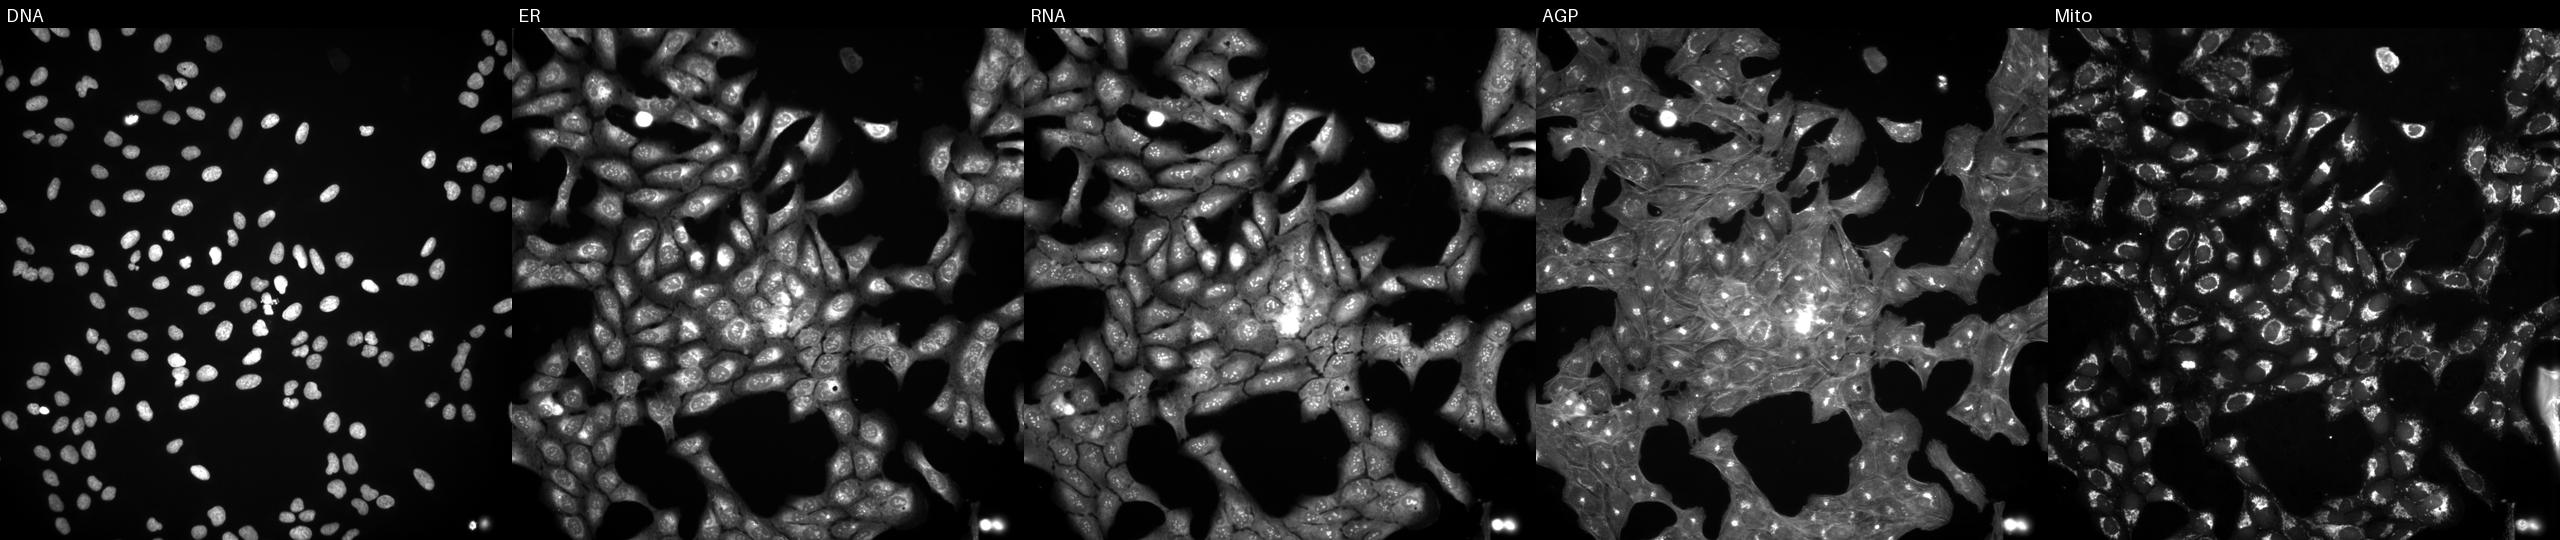
JUMP Cell Painting — COMPOUND plate. U2OS cells treated with a small-molecule compound. Panels show, left to right, DNA, ER, RNA, AGP, and Mito. Source 3, plate BR5867b3, well L13.